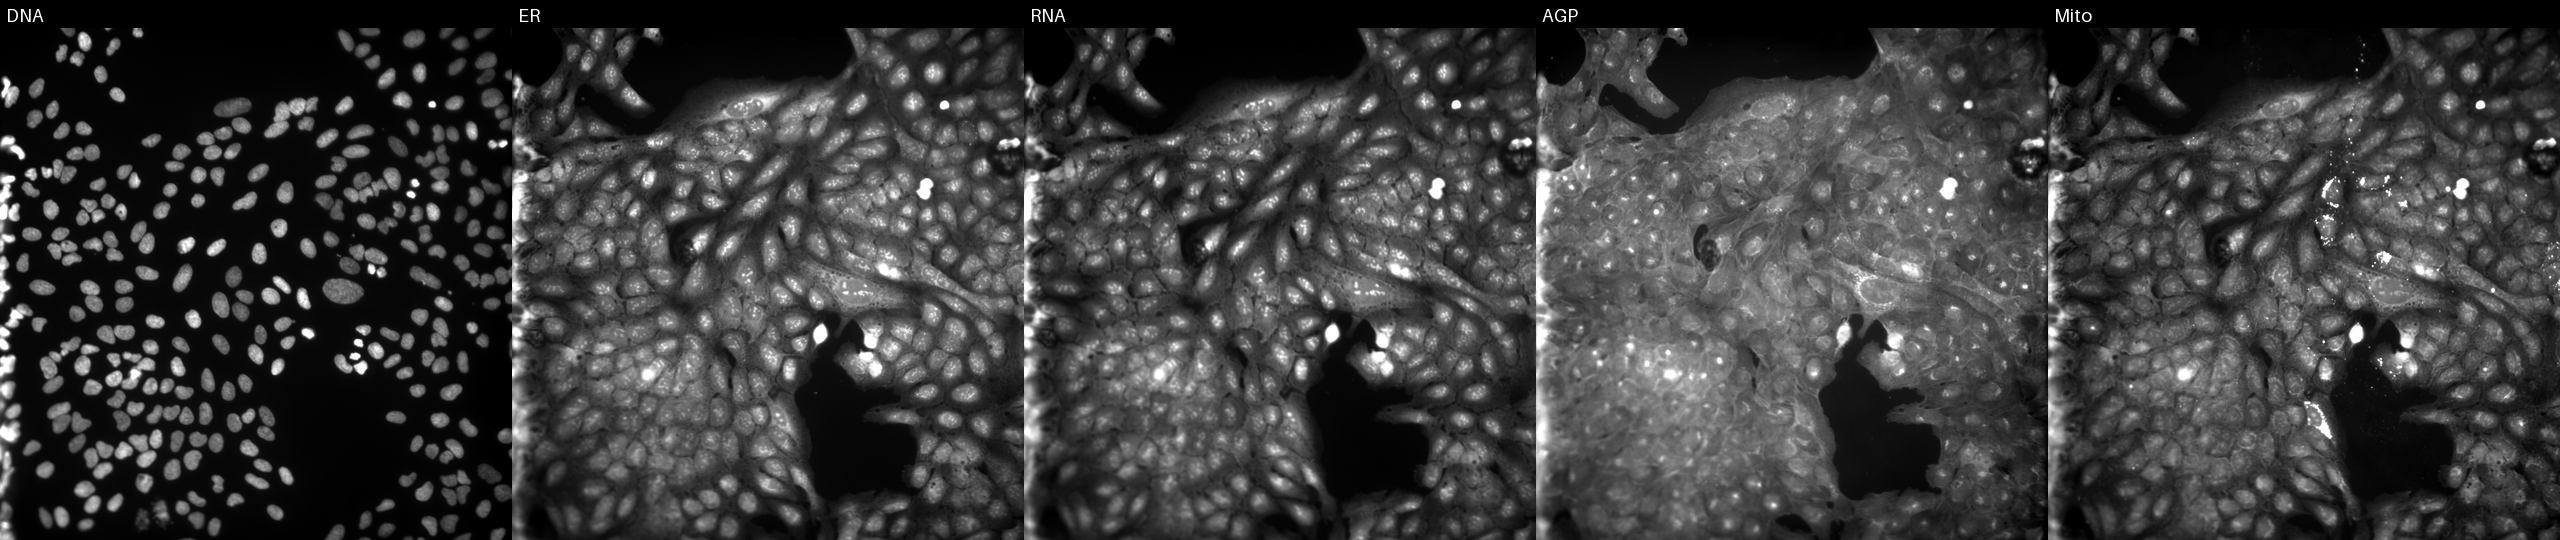
Panels show, left to right, Hoechst 33342, concanavalin A, SYTO 14, phalloidin and WGA, MitoTracker. U2OS osteosarcoma cells treated with a small-molecule compound (InChIKey SOQQRPCGIHRQQC-UHFFFAOYSA-N). Cell Painting assay, JUMP-CP dataset. Source 9, plate GR00003382, well AB04.